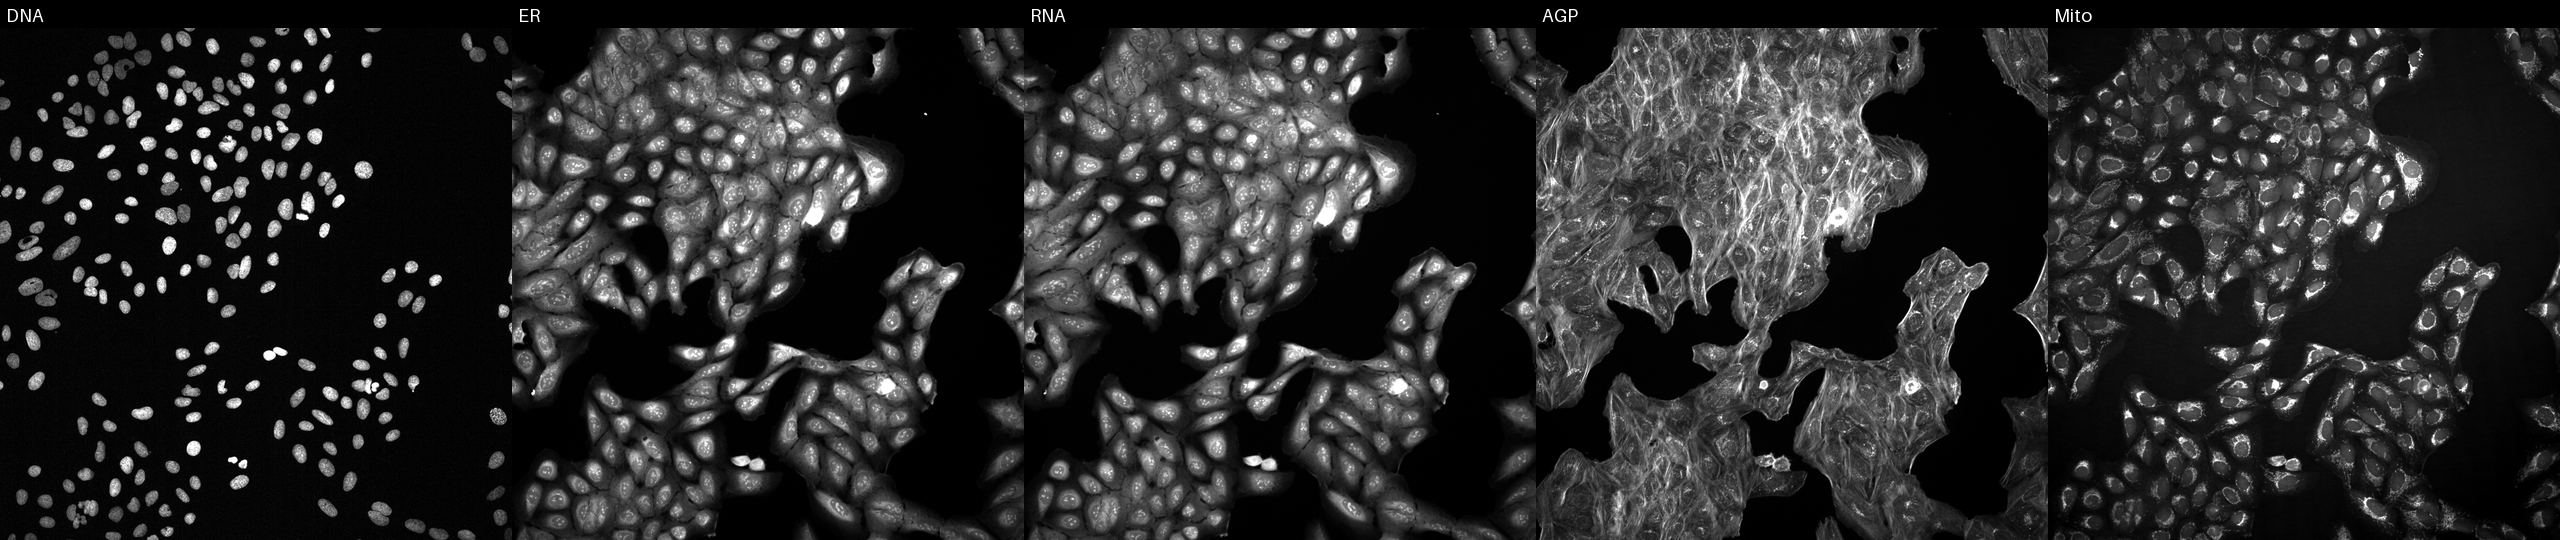
Five-channel Cell Painting image of U2OS cells exposed to a small-molecule compound. Panels show, left to right, Hoechst 33342, concanavalin A, SYTO 14, phalloidin and WGA, MitoTracker.